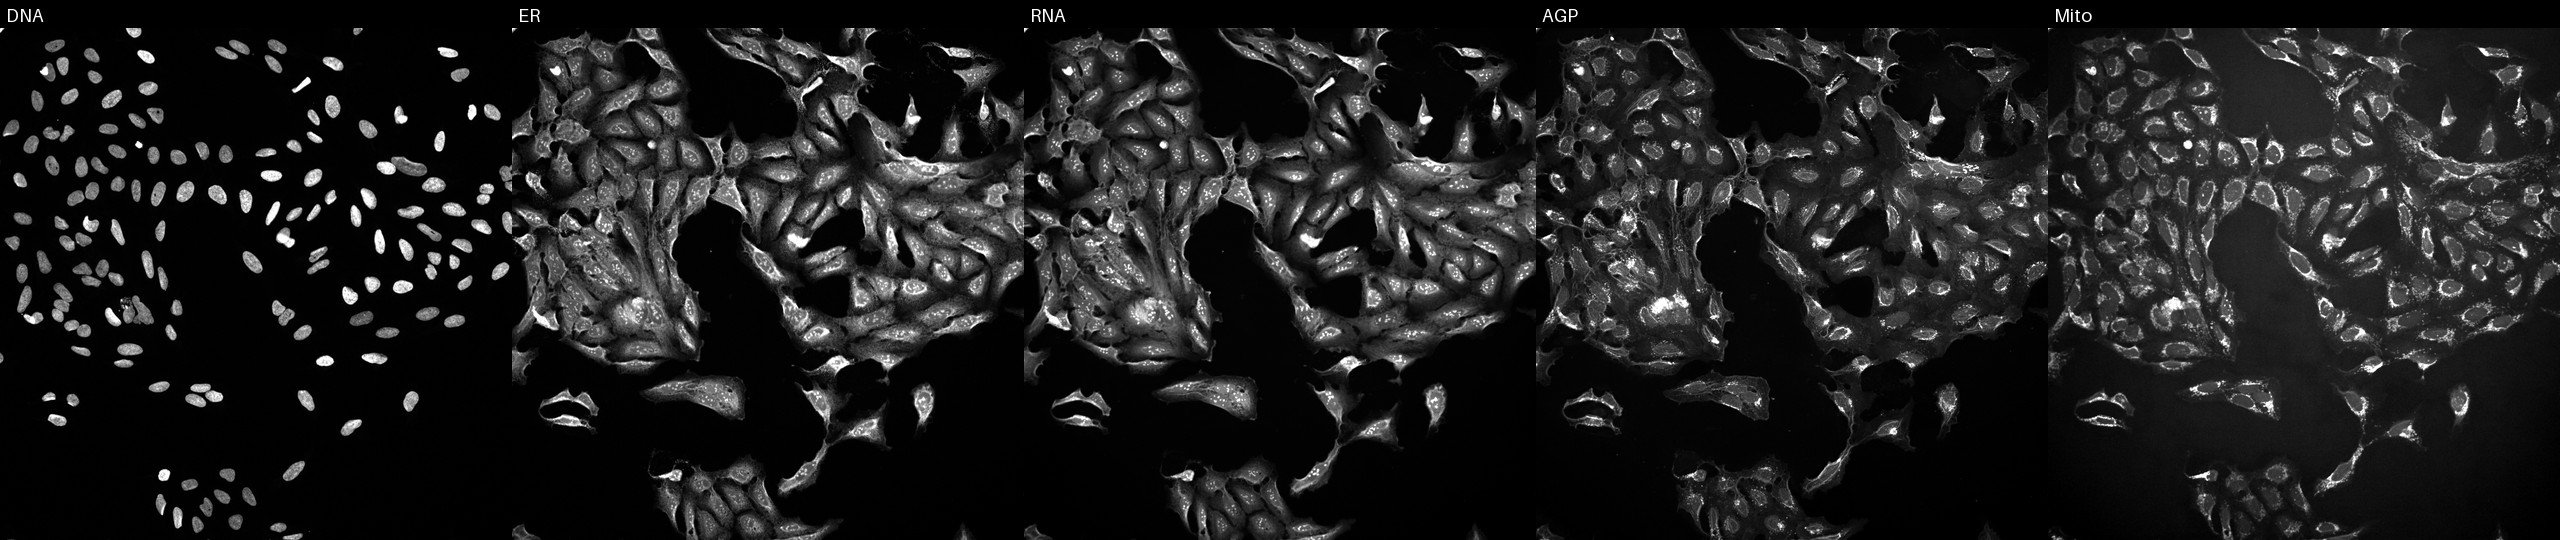
This image strip shows the five Cell Painting channels for a single field of U2OS cells perturbed with a small-molecule compound. Panels show, left to right, DNA, ER, RNA, AGP, and Mito. Source 10, plate Dest210803-153958, well L04.